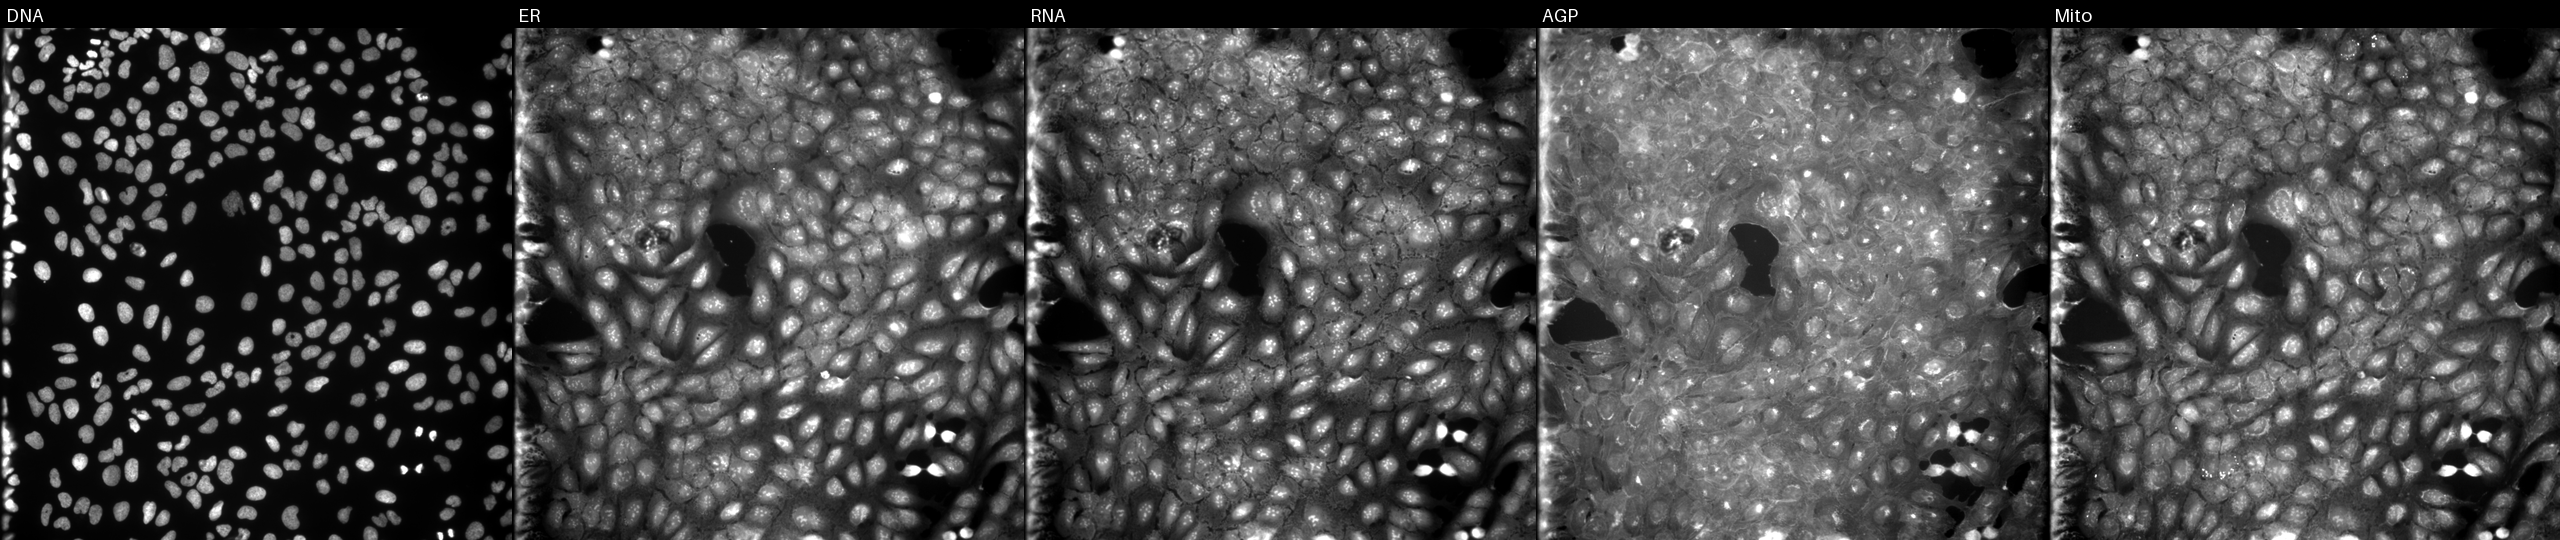
High-content fluorescence microscopy (Cell Painting). Cell line: U2OS. Perturbation: exposed to a small-molecule compound (InChIKey IDTDOIBQZXCQIN-UHFFFAOYSA-N) (JUMP id JCP2022_034411). Channels (left→right): Hoechst 33342, concanavalin A, SYTO 14, phalloidin and WGA, MitoTracker.